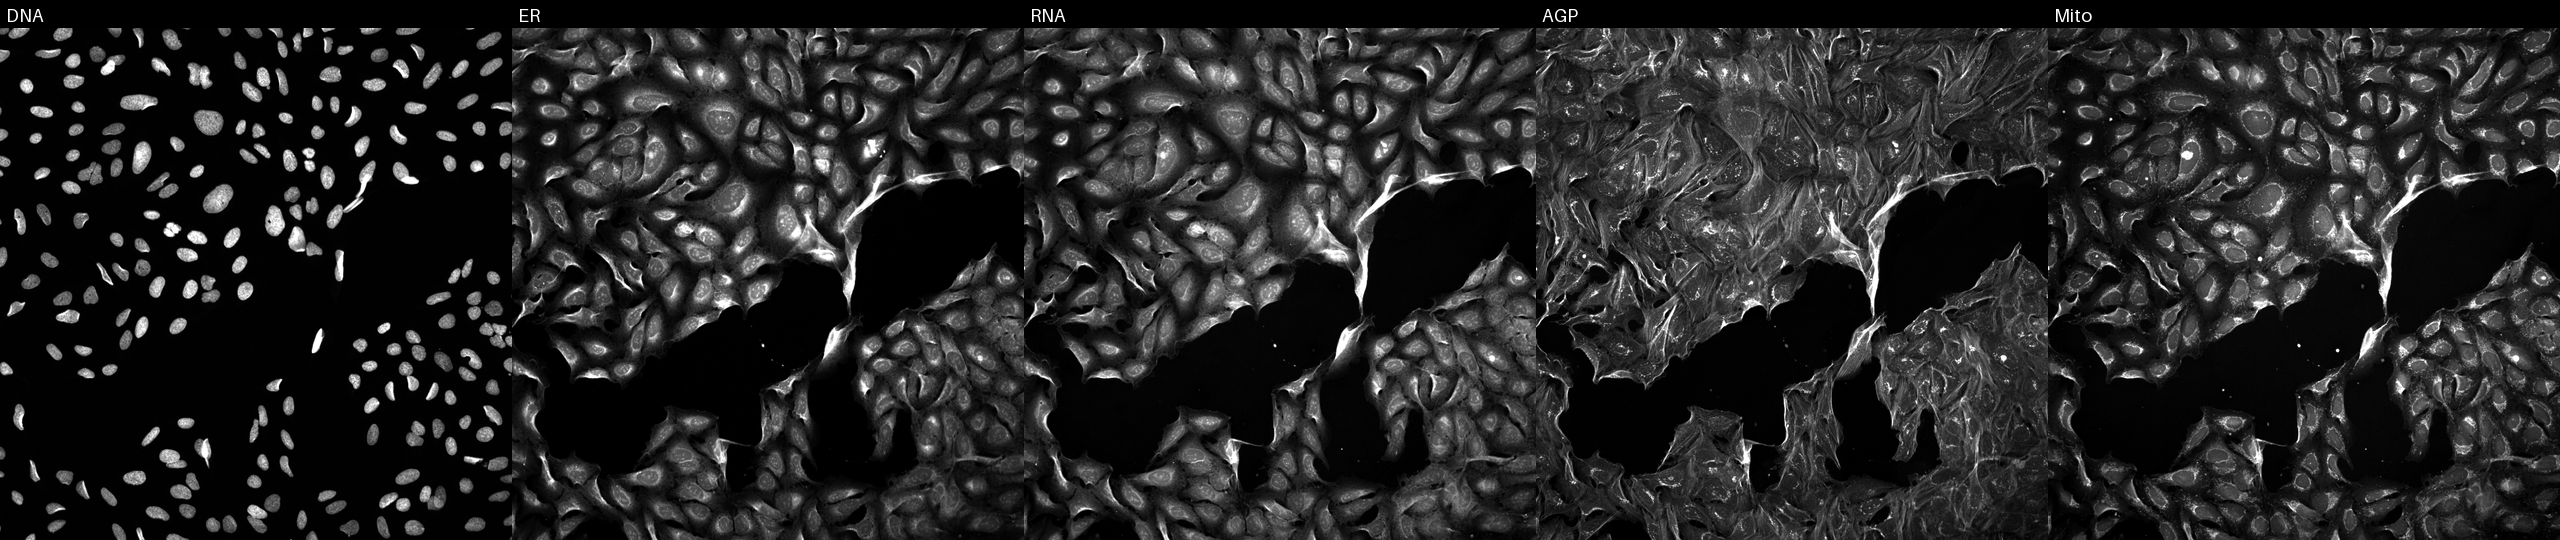
High-content fluorescence microscopy (Cell Painting). Cell line: U2OS. Perturbation: treated with a small-molecule compound (InChIKey AFJRDFWMXUECEW-UHFFFAOYSA-N). From left to right: DNA (nuclei); ER (endoplasmic reticulum); RNA (nucleoli and cytoplasmic RNA); AGP (actin cytoskeleton, Golgi, and plasma membrane); Mito (mitochondria).